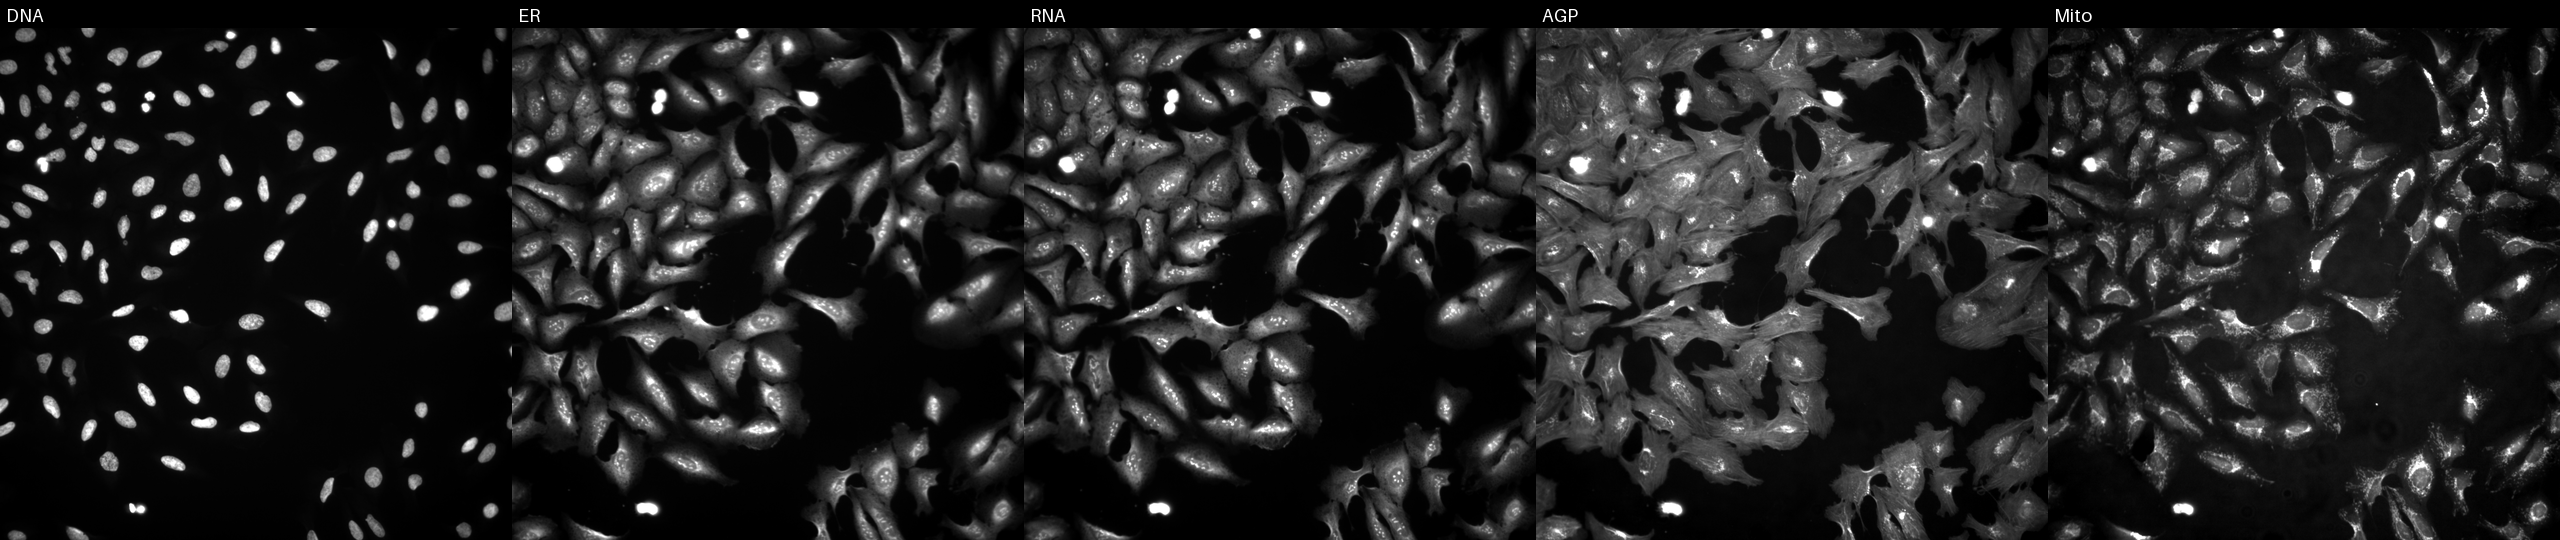
U2OS cells, Cell Painting assay, overexpressing BEX5 via ORF transduction. From left to right: DNA, ER, RNA, AGP, and Mito. Each panel is percentile-stretched 16-bit fluorescence.